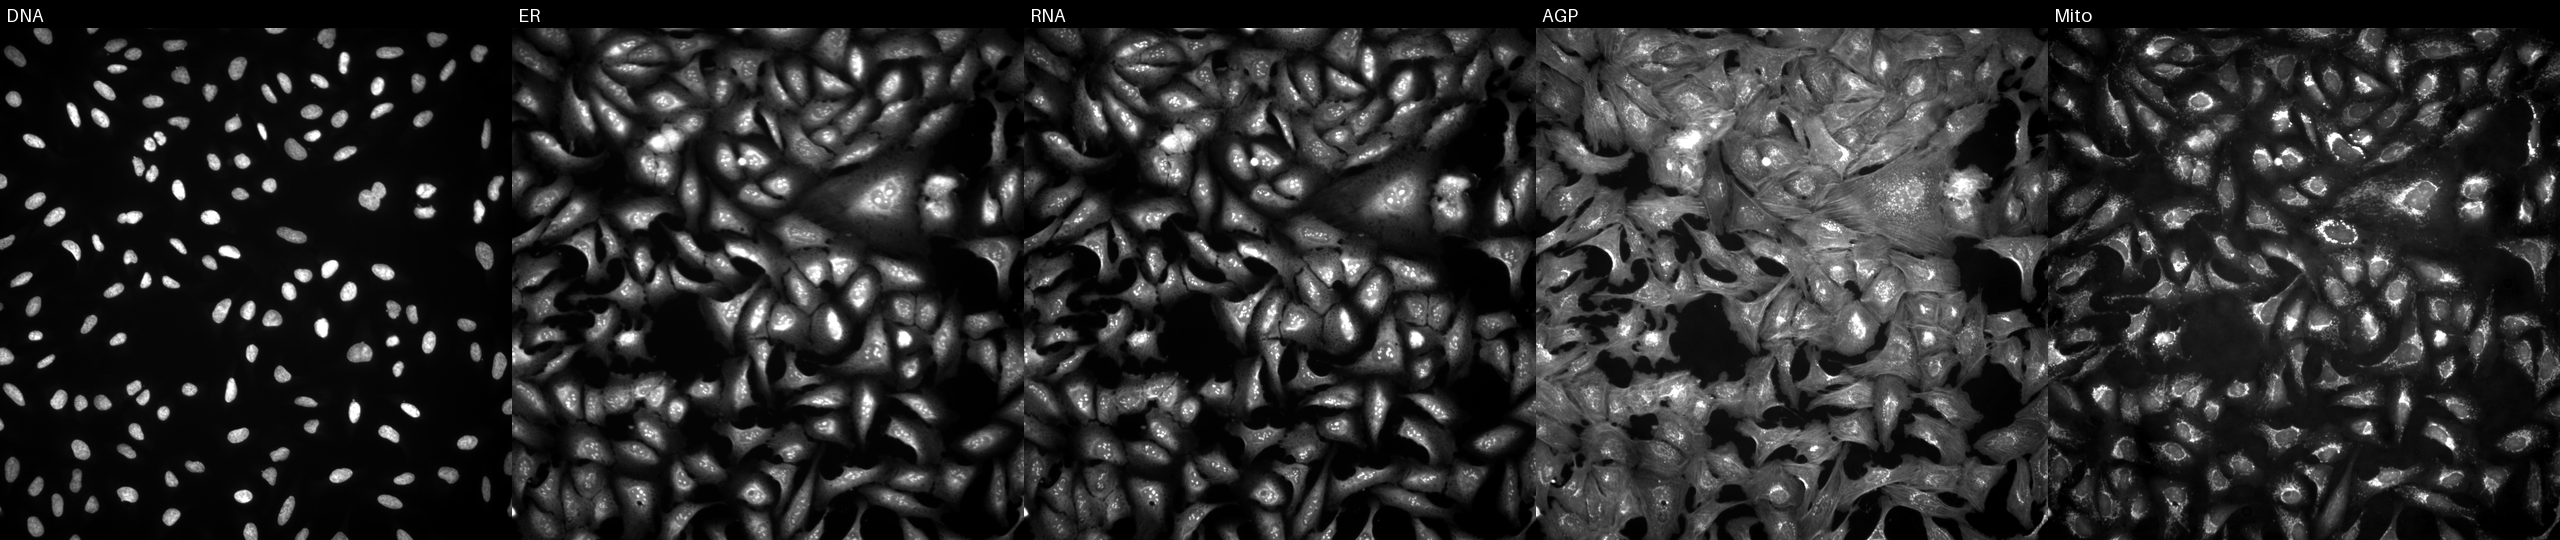
This image strip shows the five Cell Painting channels for a single field of U2OS cells with LINC00895 overexpressed (ORF) (JUMP id JCP2022_909599). From left to right: Hoechst 33342, concanavalin A, SYTO 14, phalloidin and WGA, MitoTracker.